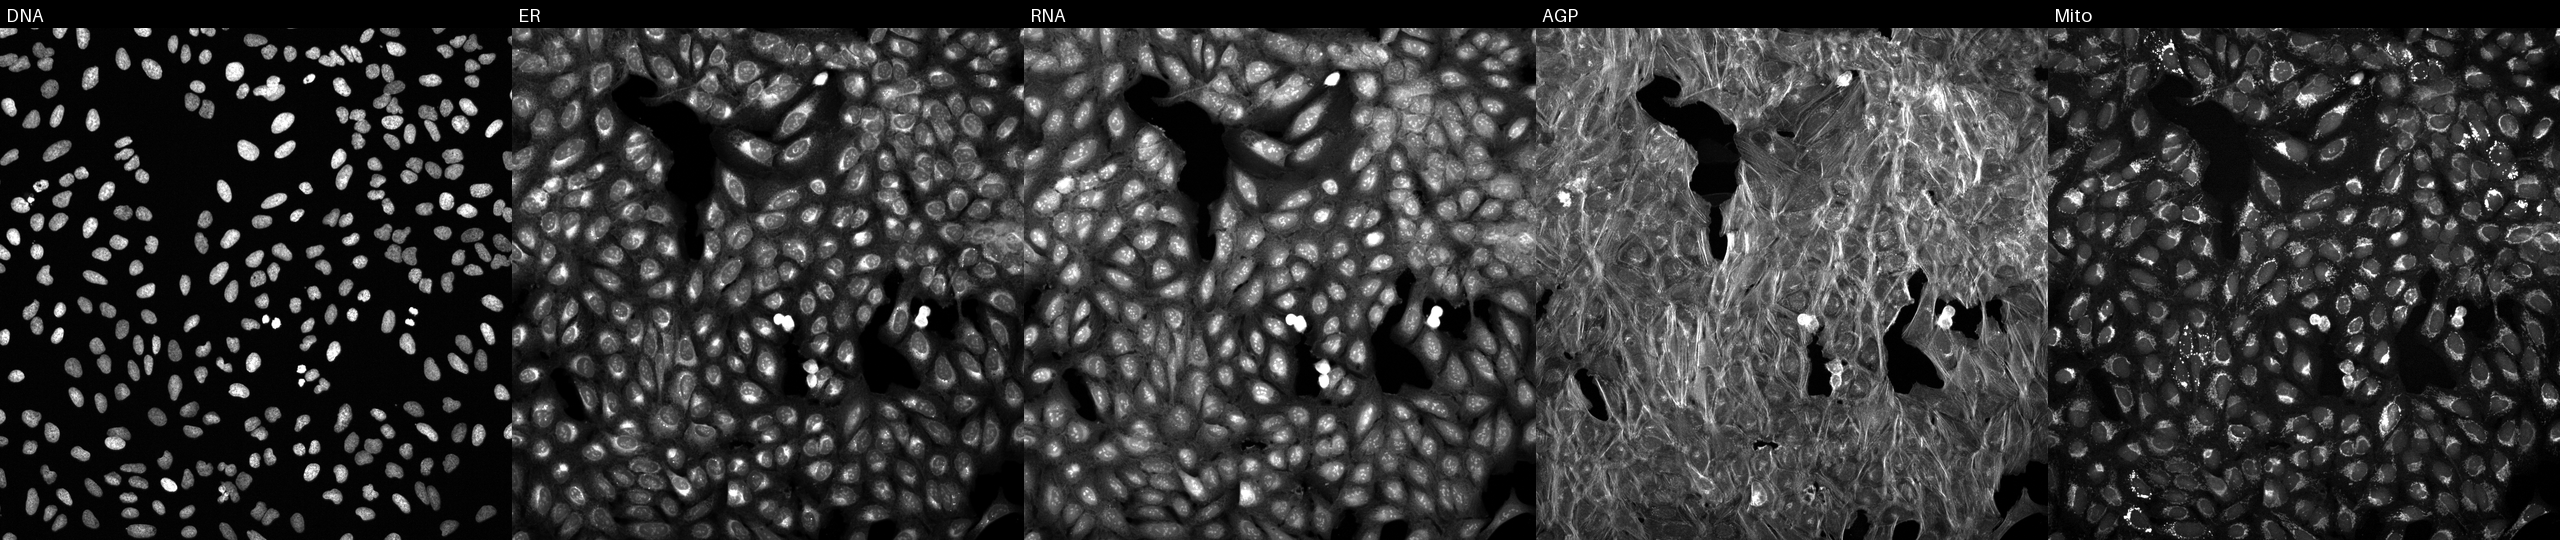
U2OS cells, Cell Painting assay, treated with DMSO vehicle only (negative control) (JUMP id JCP2022_033924). Channels (left→right): DNA (nuclei); ER (endoplasmic reticulum); RNA (nucleoli and cytoplasmic RNA); AGP (actin cytoskeleton, Golgi, and plasma membrane); Mito (mitochondria). Each panel is percentile-stretched 16-bit fluorescence.